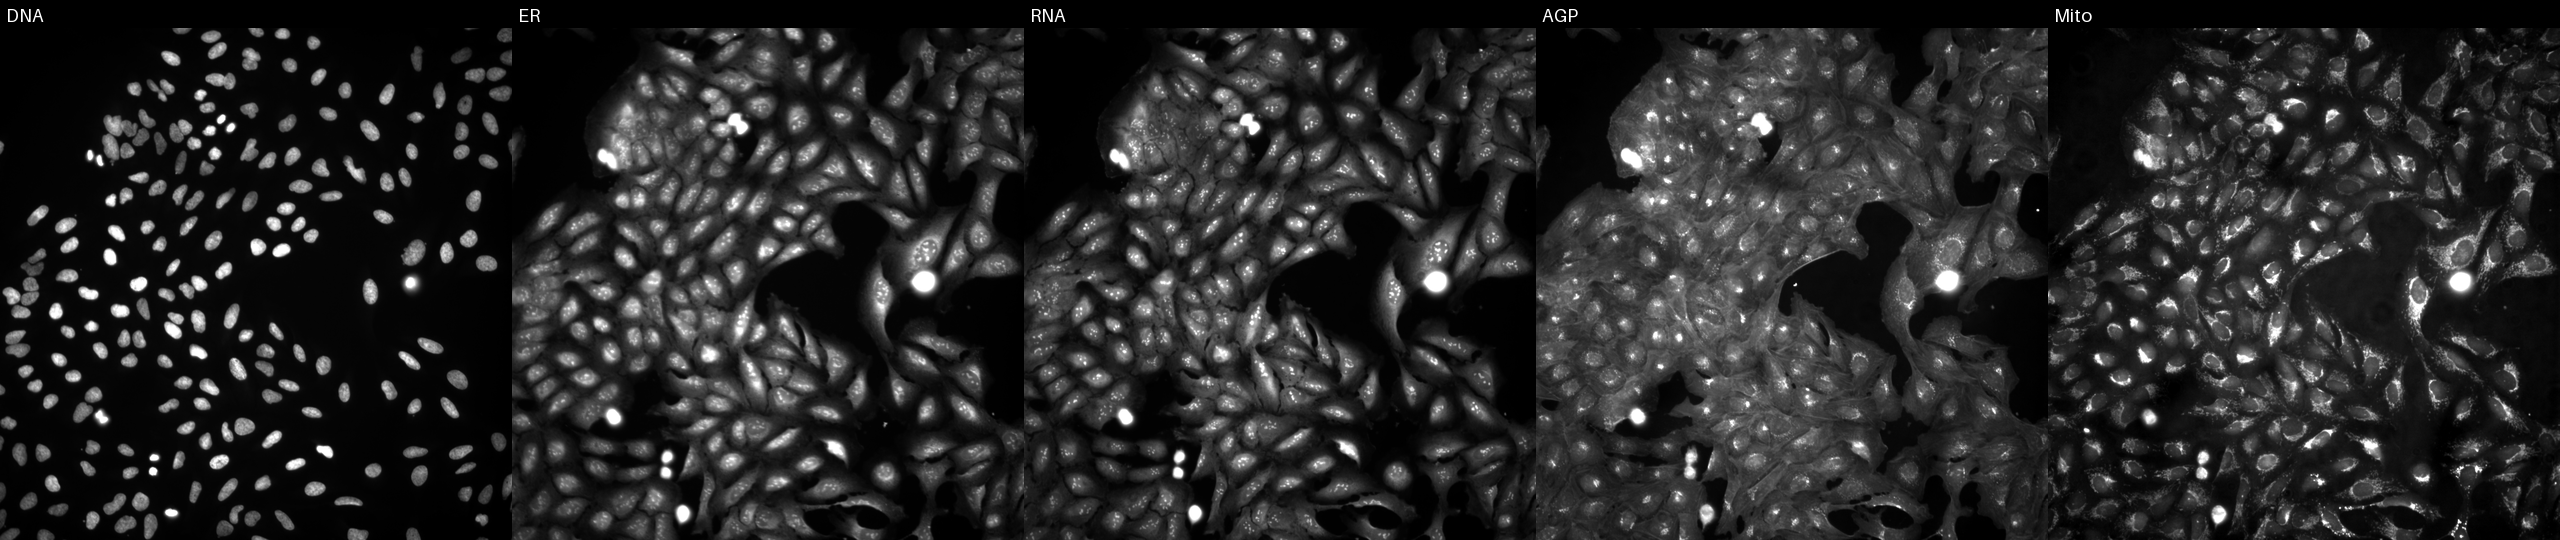
U2OS cells, Cell Painting assay, untreated (empty-well control) (JUMP id JCP2022_999999). From left to right: DNA, ER, RNA, AGP, and Mito. Each panel is percentile-stretched 16-bit fluorescence.